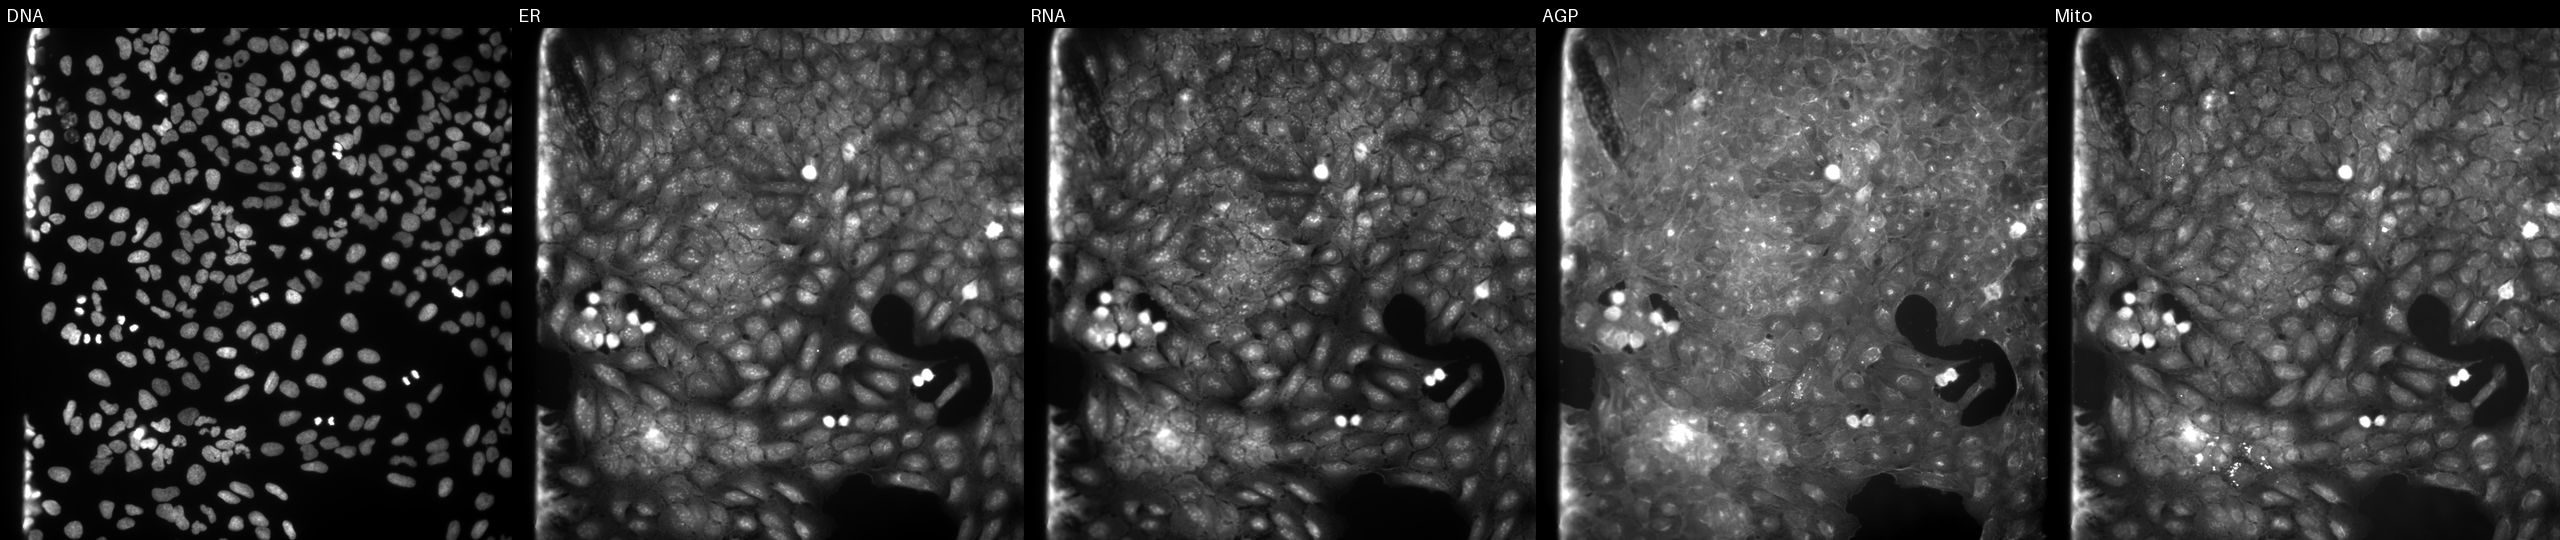
JUMP Cell Painting — COMPOUND plate. U2OS cells treated with a small-molecule compound (InChIKey IFROOFHROUAUSI-UHFFFAOYSA-N) (JUMP id JCP2022_034784). Channels (left→right): Hoechst 33342, concanavalin A, SYTO 14, phalloidin and WGA, MitoTracker.